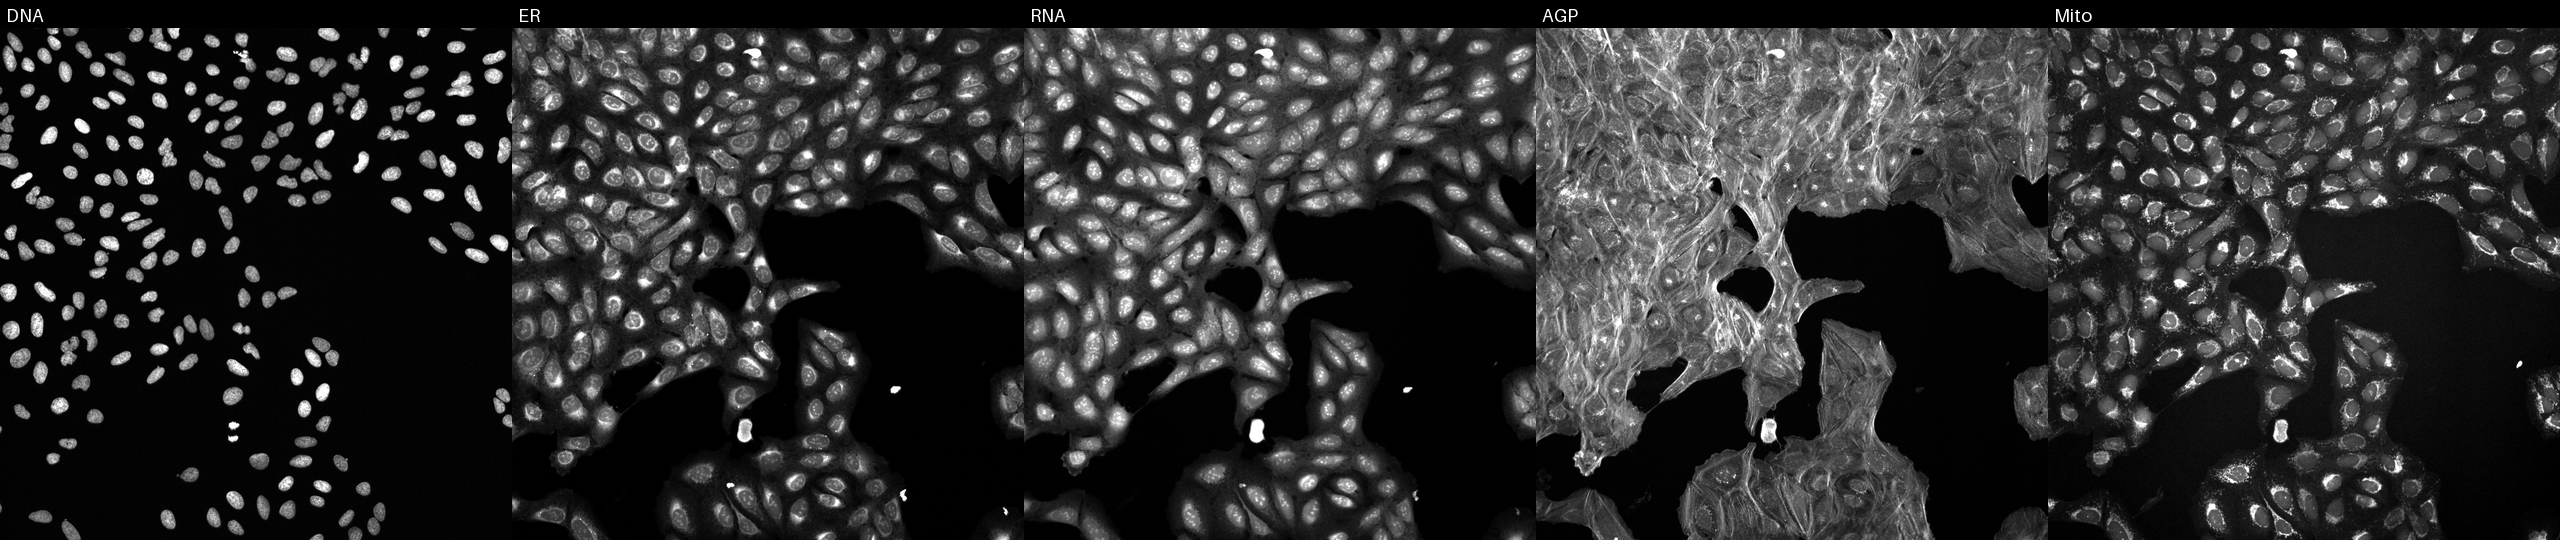
Five-channel Cell Painting image of U2OS cells perturbed with a small-molecule compound. Panels show, left to right, DNA, ER, RNA, AGP, and Mito.